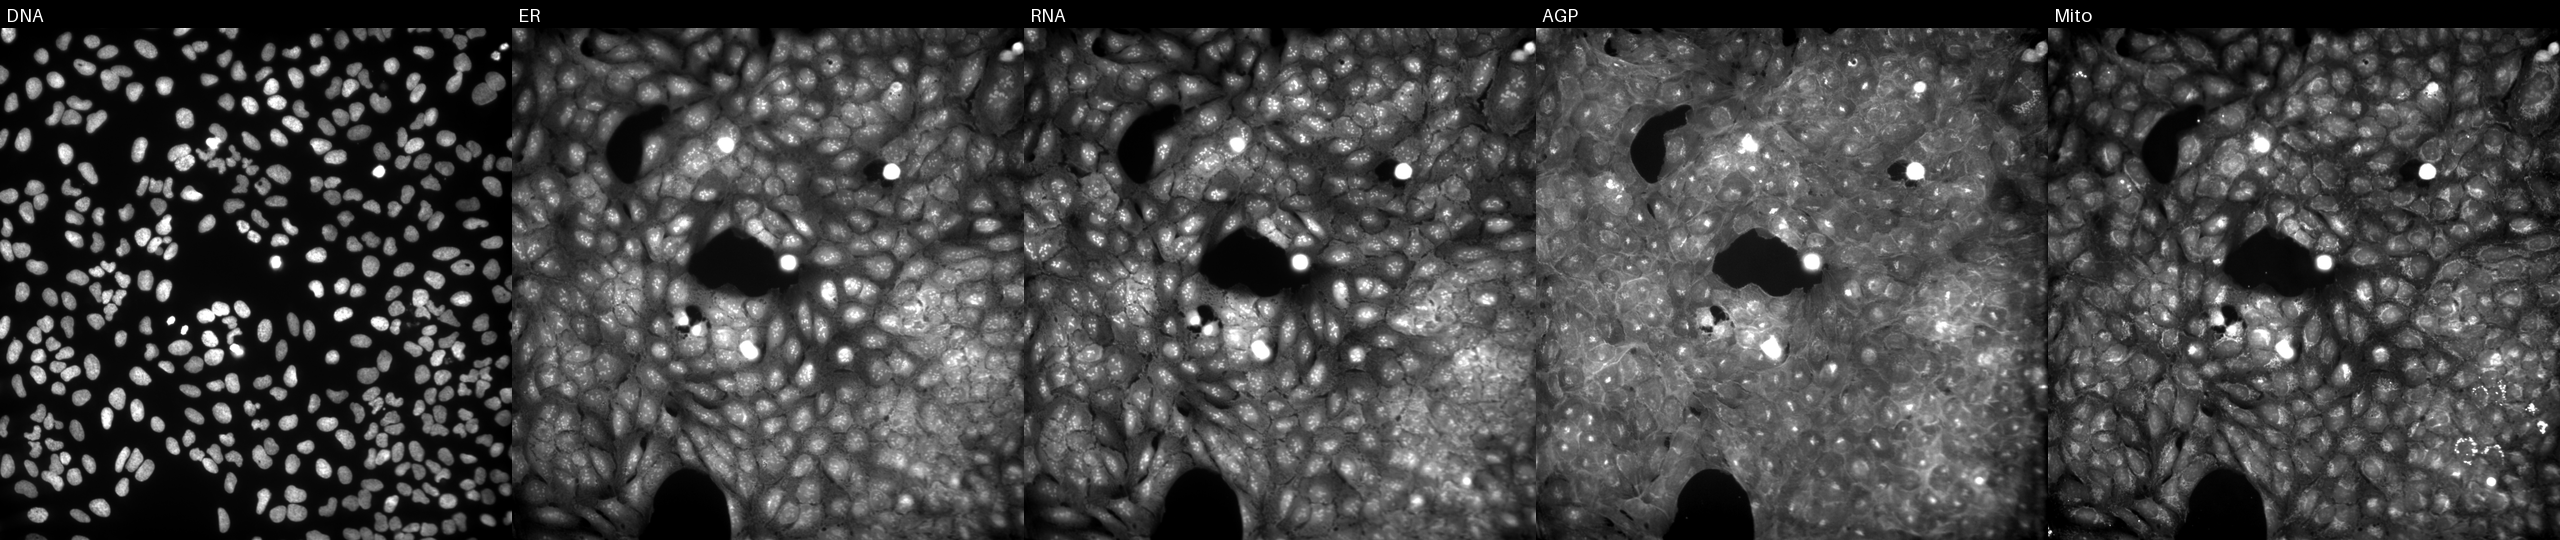
JUMP Cell Painting — COMPOUND plate. U2OS cells treated with a small-molecule compound (InChIKey CMMJGQKHHDBTCC-UHFFFAOYSA-N) (JUMP id JCP2022_012103). Channels (left→right): DNA, ER, RNA, AGP, and Mito. Source 9, plate GR00003381, well Y35.